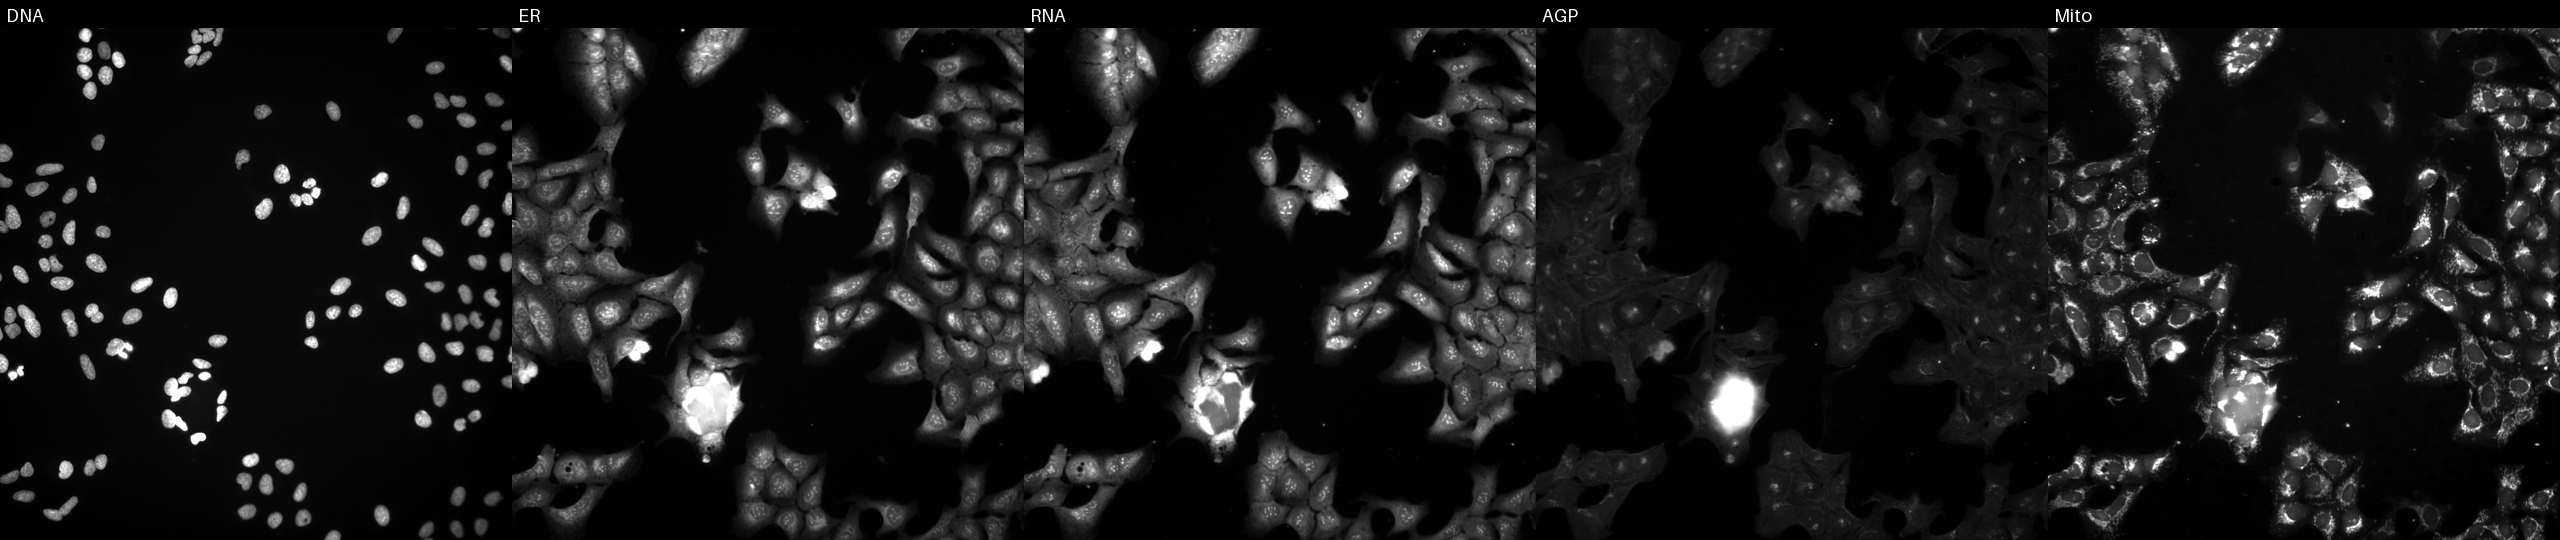
JUMP Cell Painting — TARGET2 plate. U2OS cells perturbed with a small-molecule compound. Panels show, left to right, DNA (nuclei); ER (endoplasmic reticulum); RNA (nucleoli and cytoplasmic RNA); AGP (actin cytoskeleton, Golgi, and plasma membrane); Mito (mitochondria). Source 3, plate JCPQC052, well O04.